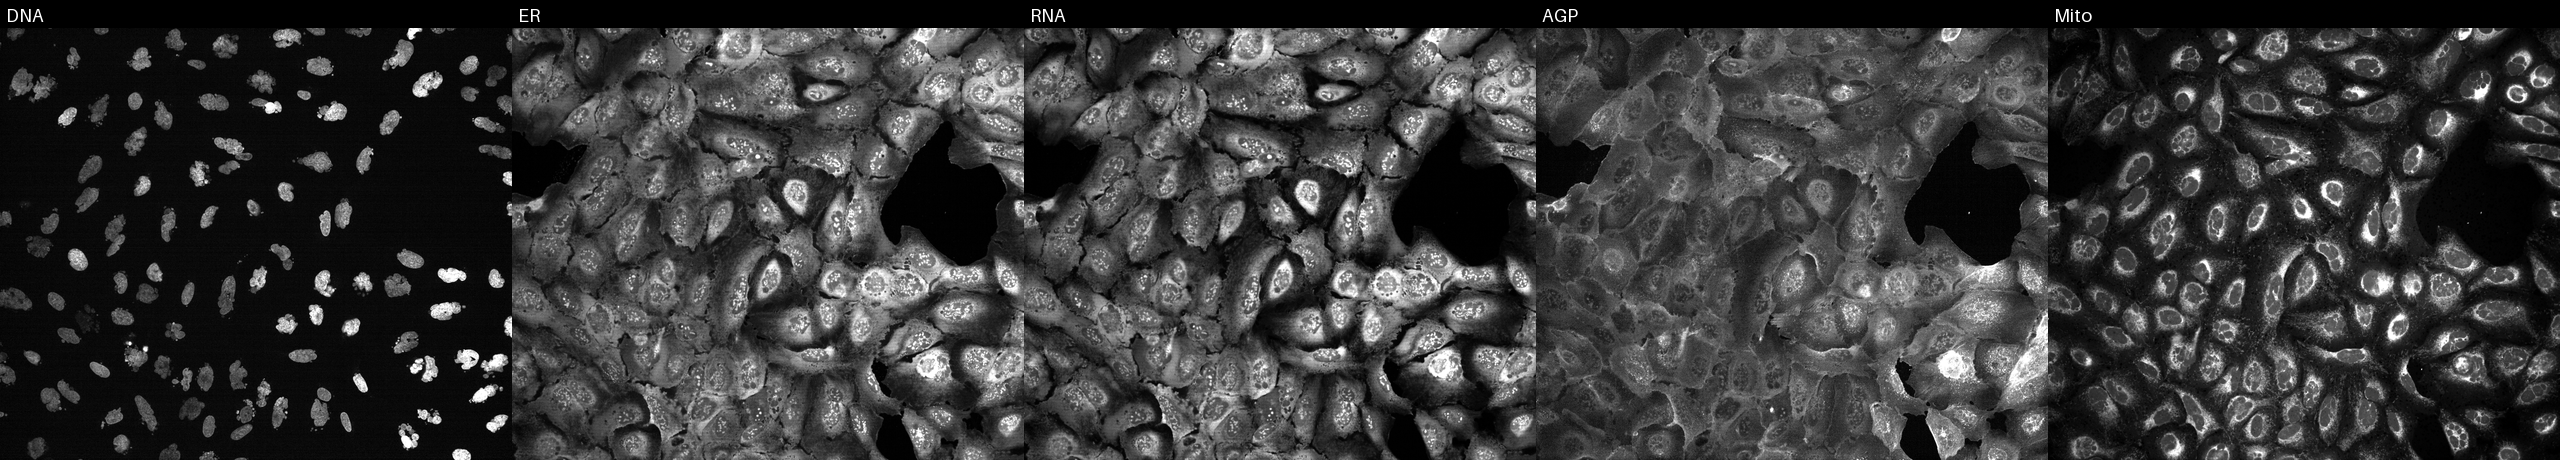
U2OS cells, Cell Painting assay, exposed to the positive-control compound AMG900 (JUMP id JCP2022_037716). Channels (left→right): Hoechst 33342, concanavalin A, SYTO 14, phalloidin and WGA, MitoTracker. Each panel is percentile-stretched 16-bit fluorescence. Source 13, plate CP-CC9-R2-02, well J01.